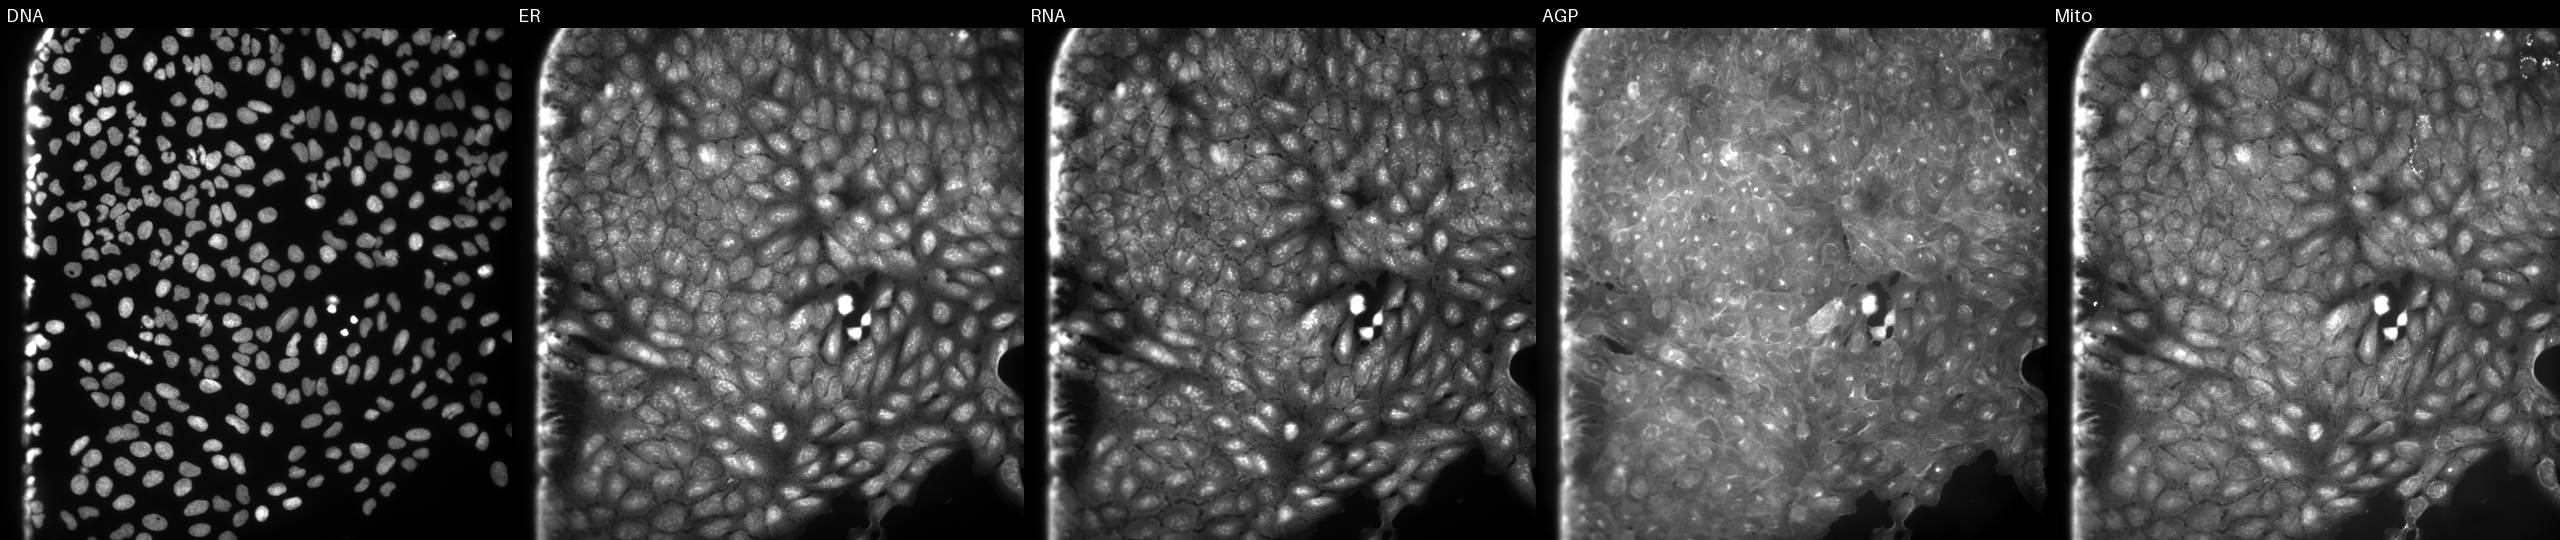
The five panels, left to right, show DNA, ER, RNA, AGP, and Mito. U2OS osteosarcoma cells exposed to DMSO alone as a negative control (JUMP id JCP2022_033924). Cell Painting assay, JUMP-CP dataset. Source 9, plate GR00003382, well S02.